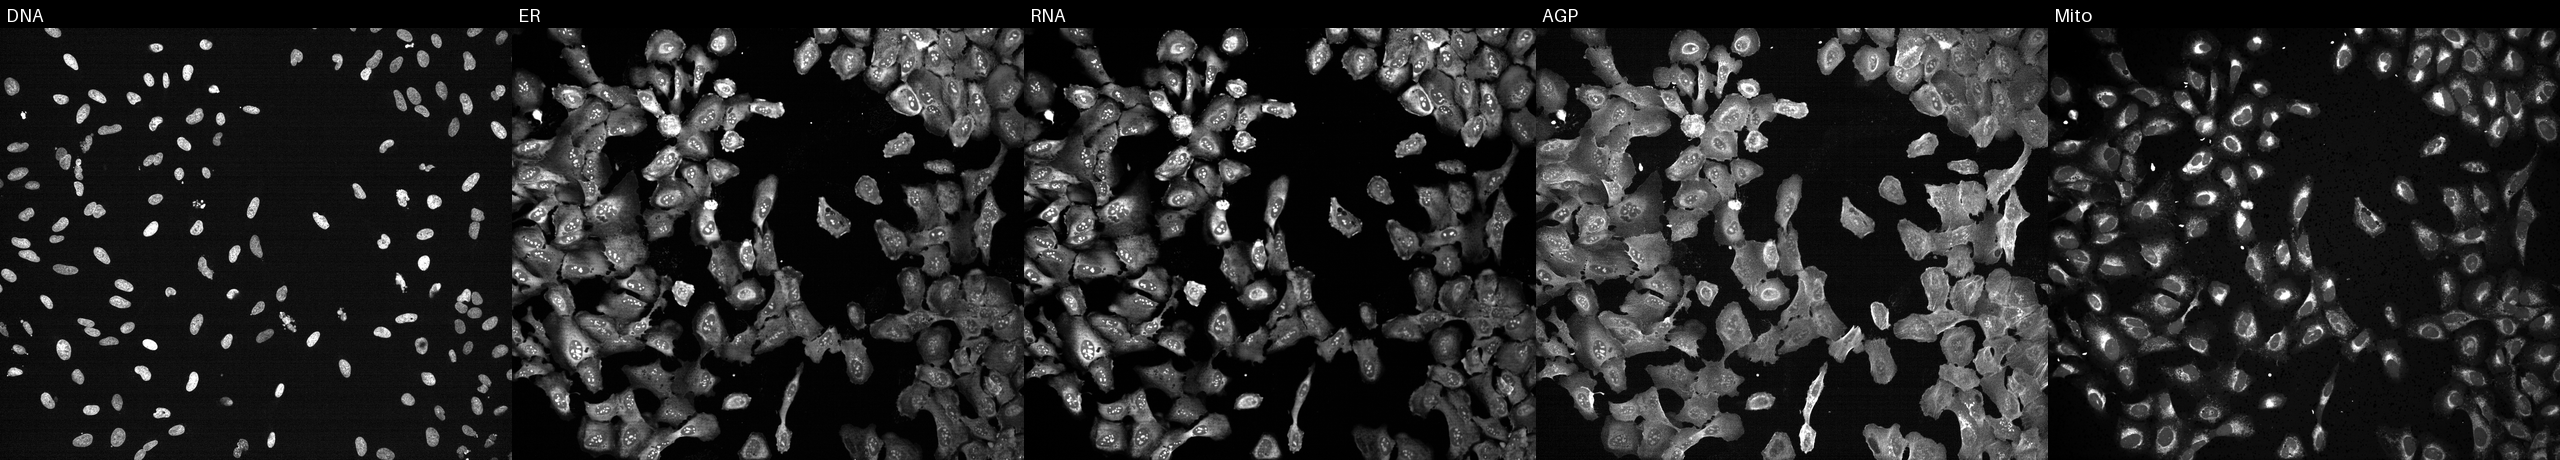
This image strip shows the five Cell Painting channels for a single field of U2OS cells treated with TC-S-7004 (positive-control compound) (JUMP id JCP2022_012818). Channels (left→right): DNA (nuclei); ER (endoplasmic reticulum); RNA (nucleoli and cytoplasmic RNA); AGP (actin cytoskeleton, Golgi, and plasma membrane); Mito (mitochondria).